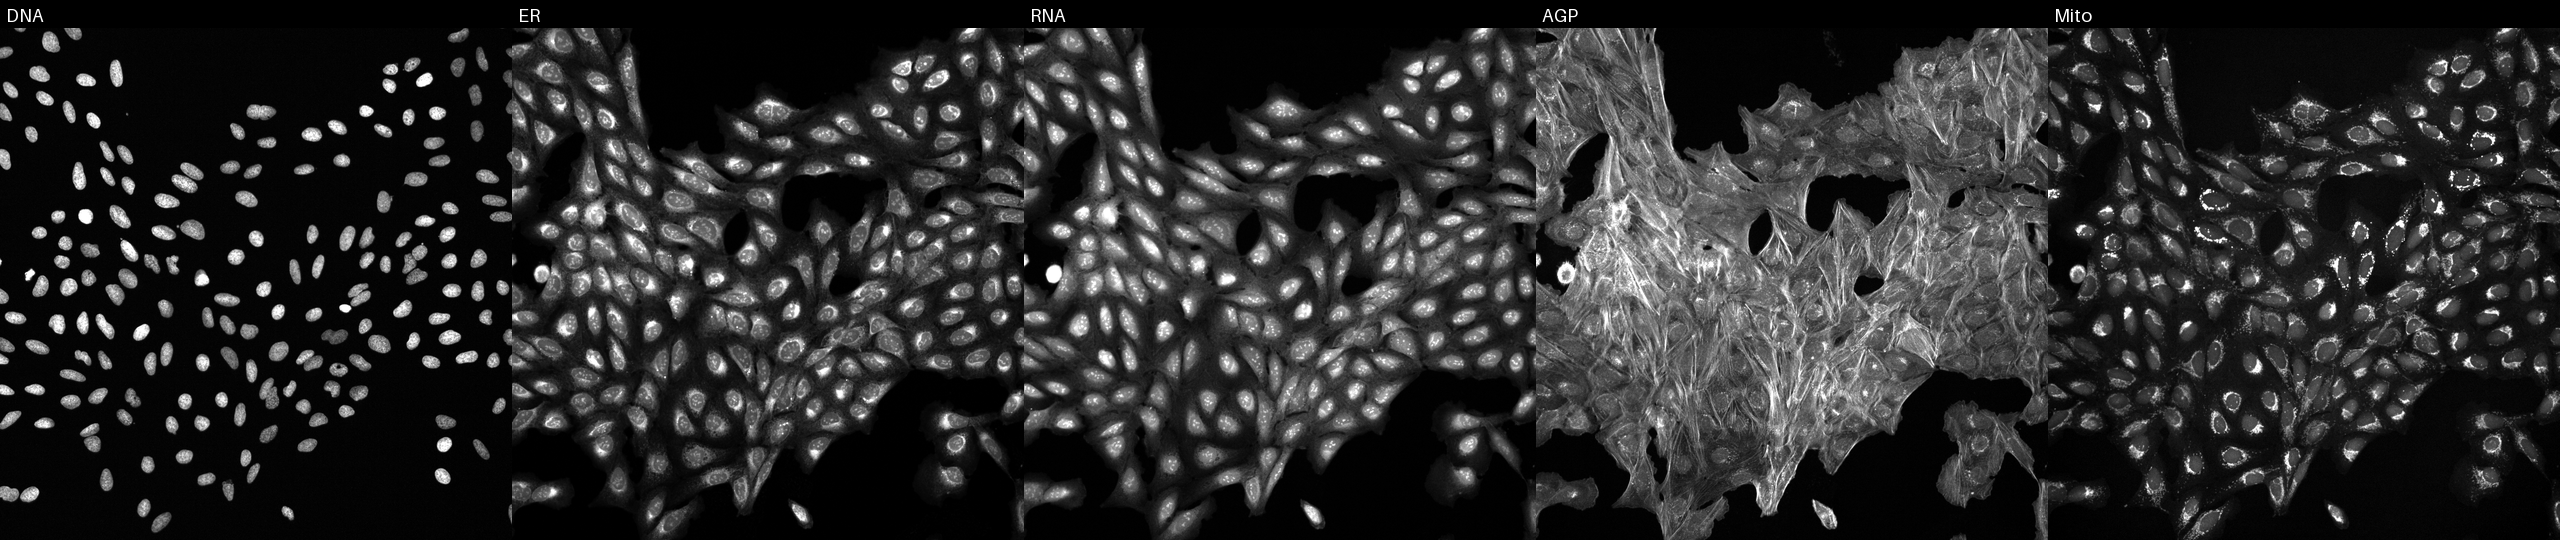
Five-channel Cell Painting image of U2OS cells perturbed with a small-molecule compound (InChIKey DBAXRVDNZBBFBC-UHFFFAOYSA-N). The five panels, left to right, show DNA (nuclei); ER (endoplasmic reticulum); RNA (nucleoli and cytoplasmic RNA); AGP (actin cytoskeleton, Golgi, and plasma membrane); Mito (mitochondria).